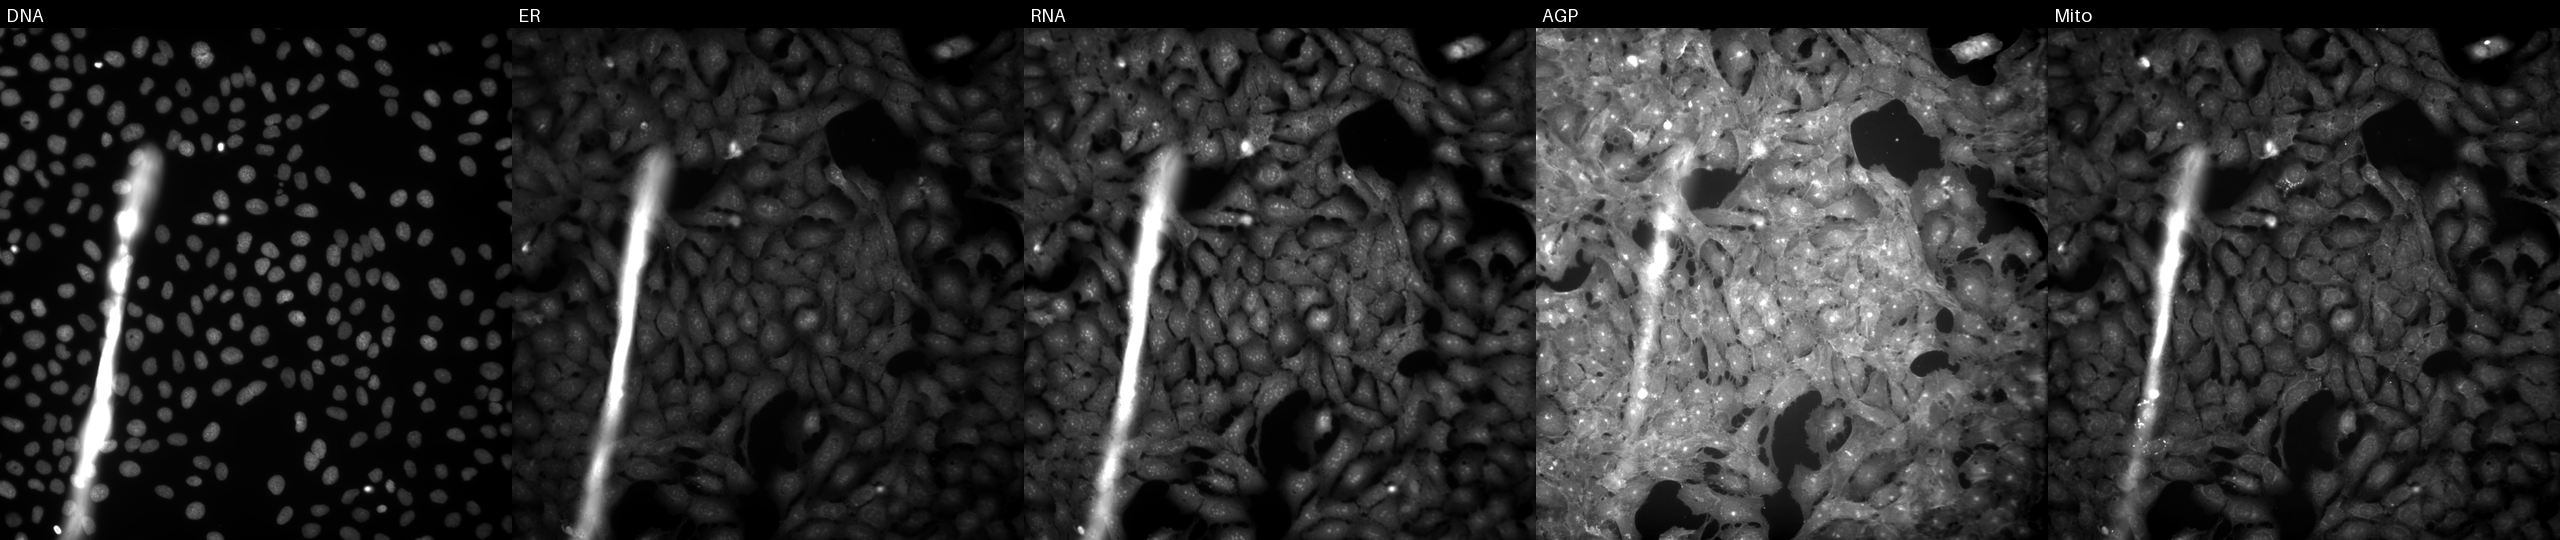
U2OS cells, Cell Painting assay, exposed to the positive-control compound FK-866. Panels show, left to right, DNA, ER, RNA, AGP, and Mito. Each panel is percentile-stretched 16-bit fluorescence.